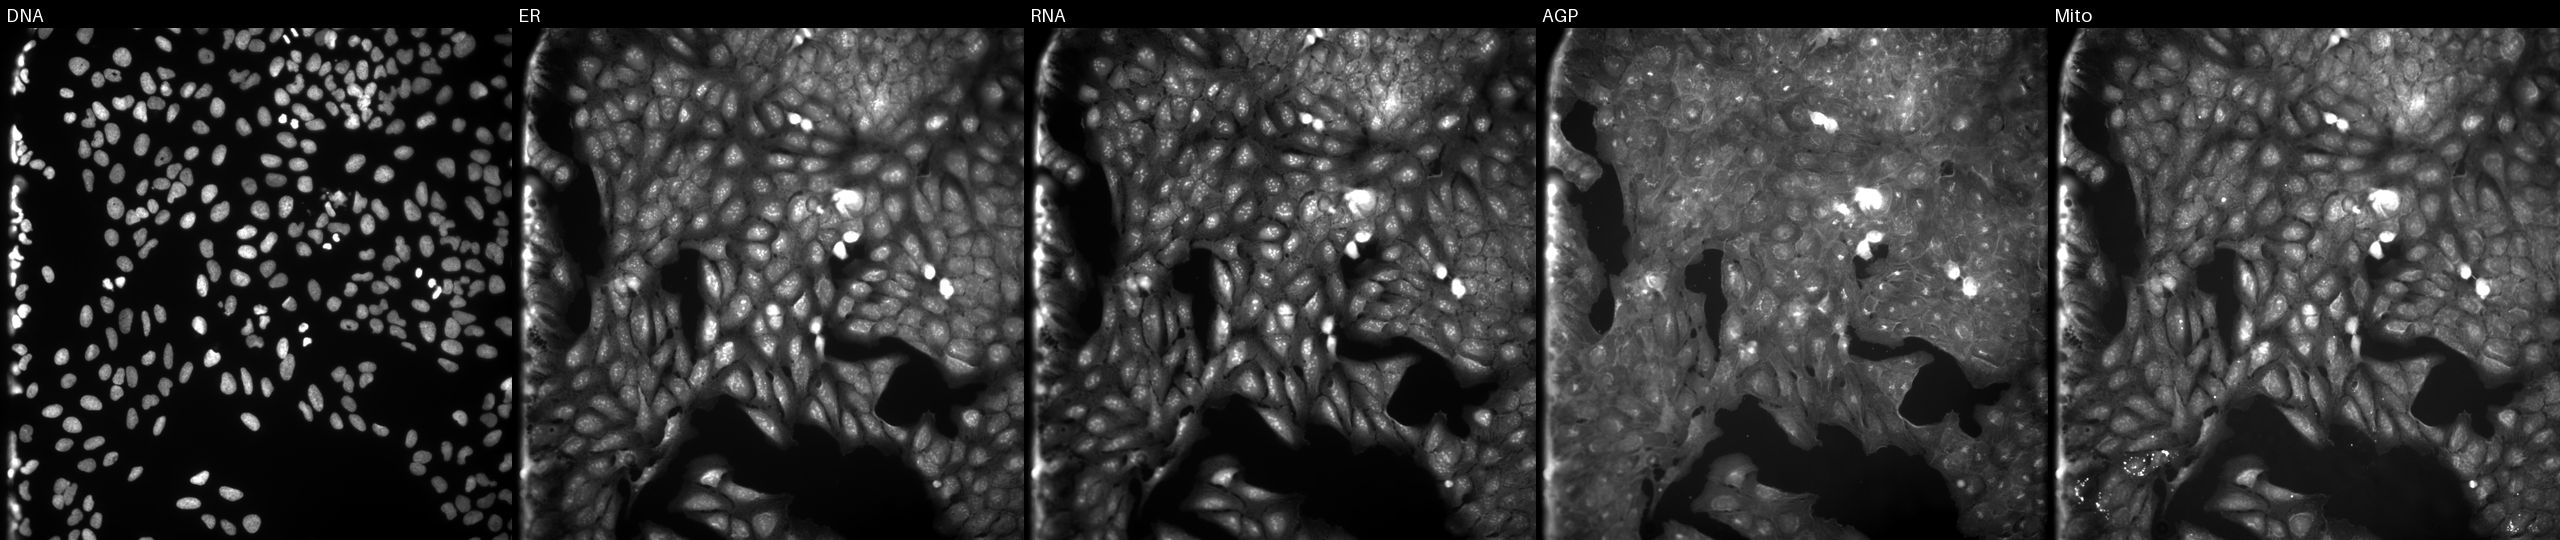
This image strip shows the five Cell Painting channels for a single field of U2OS cells treated with a small-molecule compound (InChIKey BUZHKGXZGKMOHM-UHFFFAOYSA-N). From left to right: Hoechst 33342, concanavalin A, SYTO 14, phalloidin and WGA, MitoTracker. Source 9, plate GR00003382, well T07.